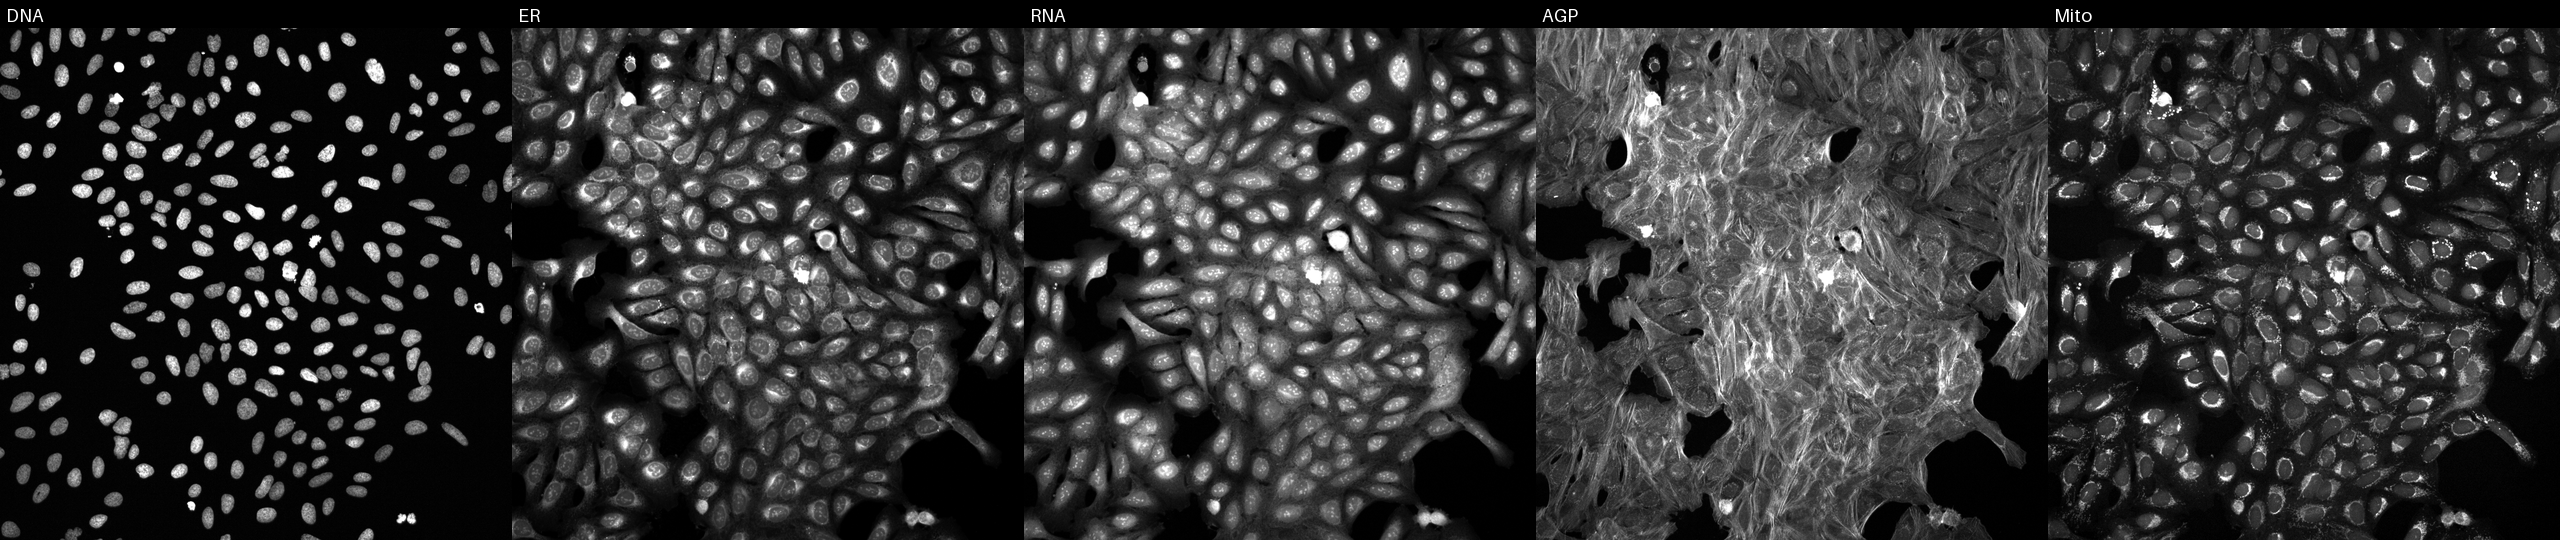
Panels show, left to right, DNA (nuclei); ER (endoplasmic reticulum); RNA (nucleoli and cytoplasmic RNA); AGP (actin cytoskeleton, Golgi, and plasma membrane); Mito (mitochondria). U2OS osteosarcoma cells perturbed with a small-molecule compound. Cell Painting assay, JUMP-CP dataset.